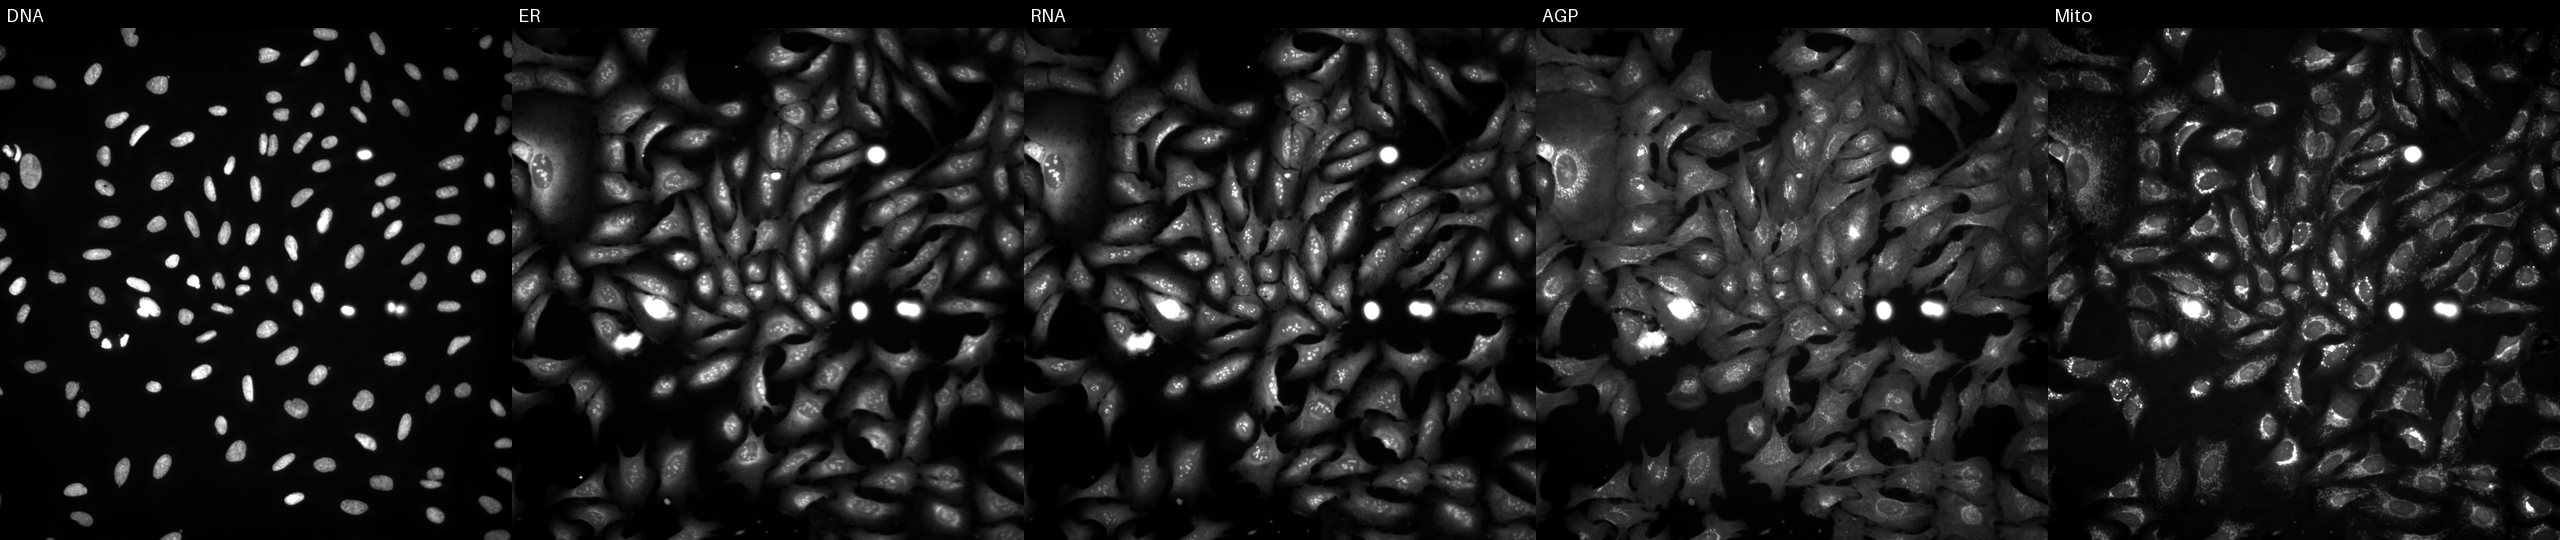
Channels (left→right): Hoechst 33342, concanavalin A, SYTO 14, phalloidin and WGA, MitoTracker. U2OS osteosarcoma cells transduced with an ORF construct for PDP2. Cell Painting assay, JUMP-CP dataset.